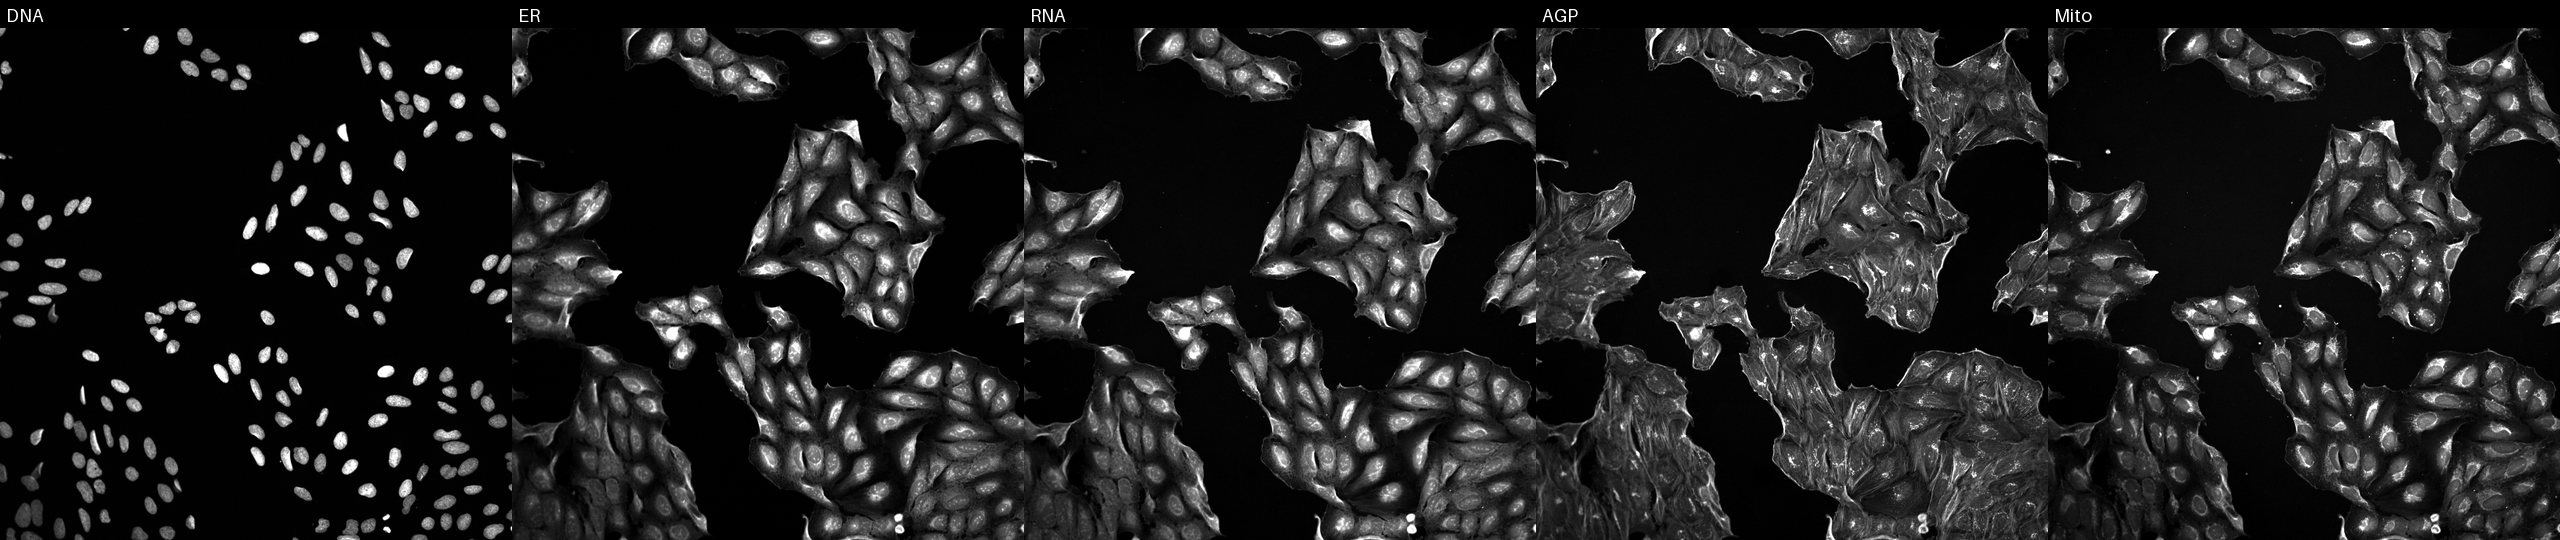
U2OS cells, Cell Painting assay, exposed to a small-molecule compound (JUMP id JCP2022_107636). Channels (left→right): DNA, ER, RNA, AGP, and Mito. Each panel is percentile-stretched 16-bit fluorescence.